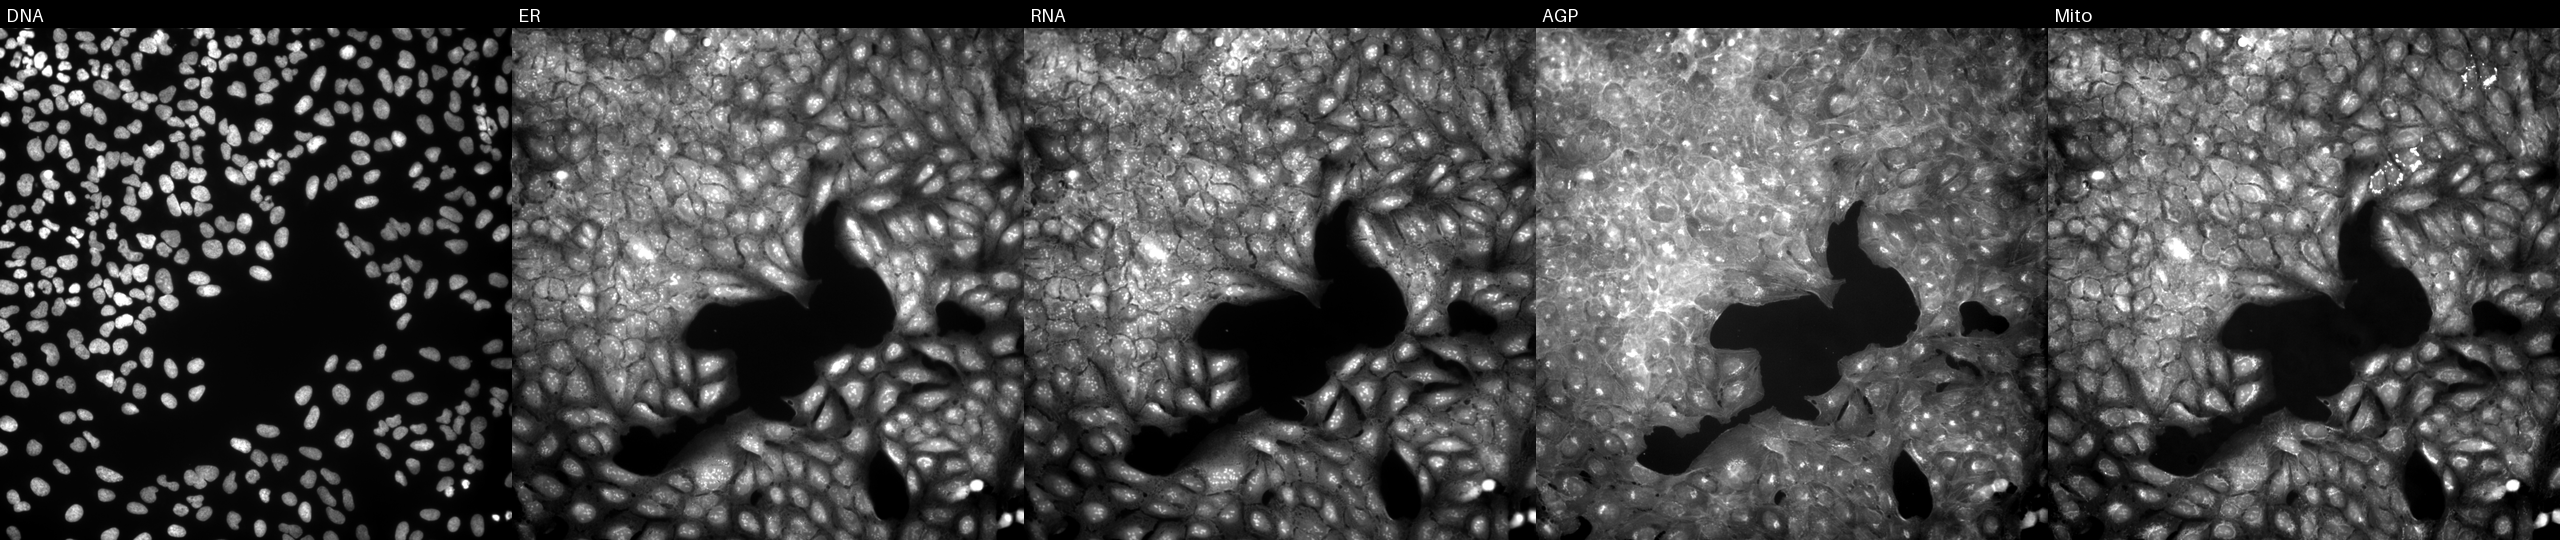
Five-channel Cell Painting image of U2OS cells treated with a small-molecule compound (InChIKey GVEFQSYZTXFZIC-UHFFFAOYSA-N) (JUMP id JCP2022_027995). The five panels, left to right, show DNA, ER, RNA, AGP, and Mito.